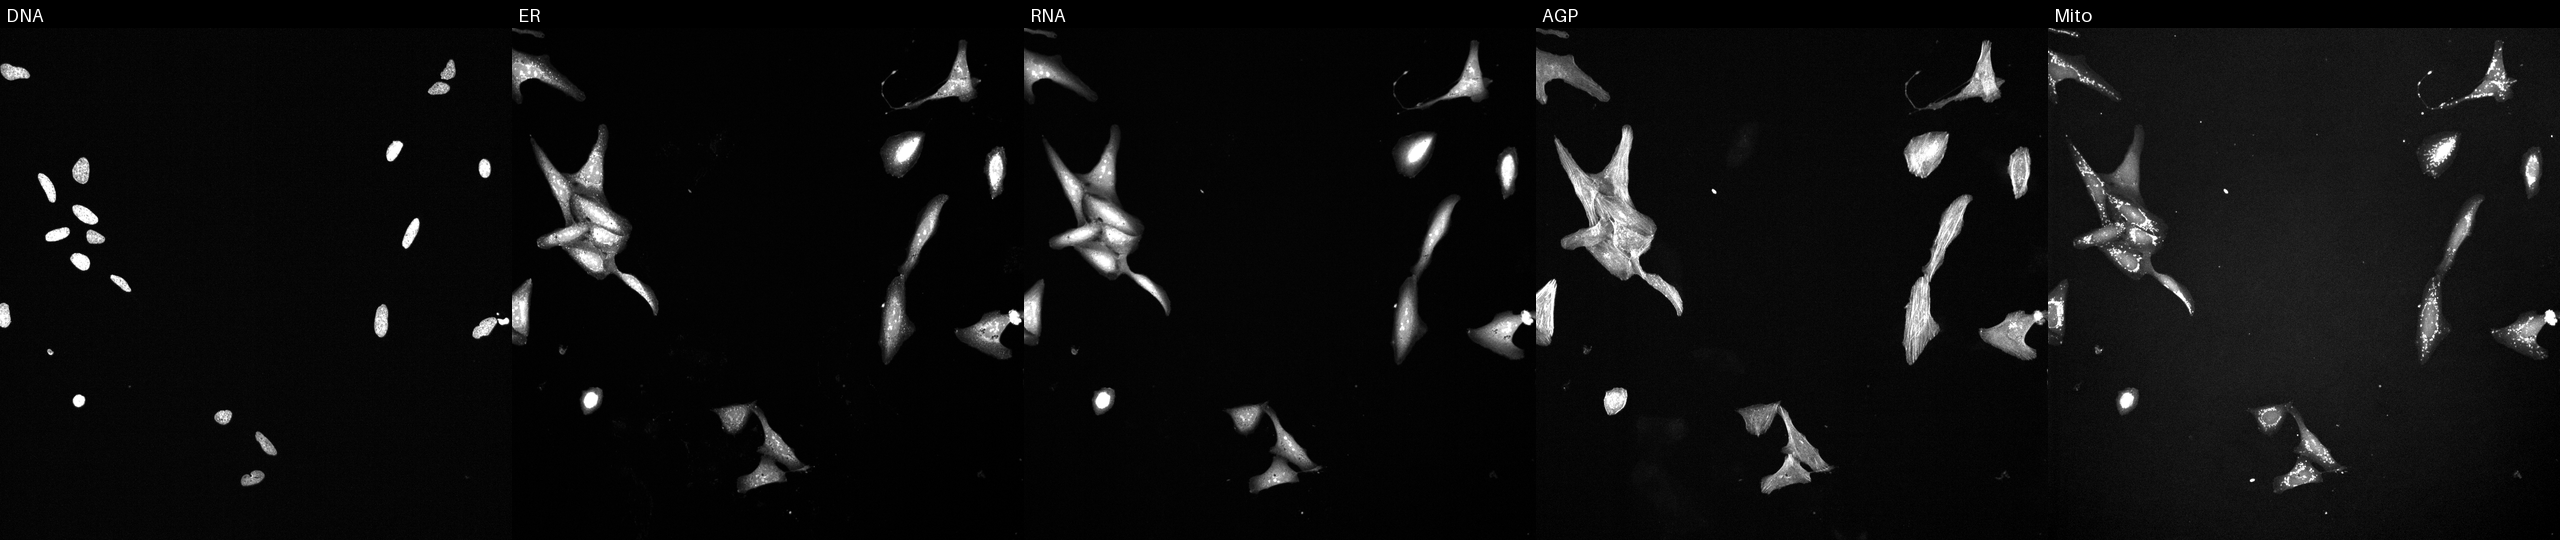
High-content fluorescence microscopy (Cell Painting). Cell line: U2OS. Perturbation: perturbed with a small-molecule compound (InChIKey YKJYKKNCCRKFSL-UHFFFAOYSA-N). Panels show, left to right, DNA, ER, RNA, AGP, and Mito. Source 6, plate 110000293093, well L09.